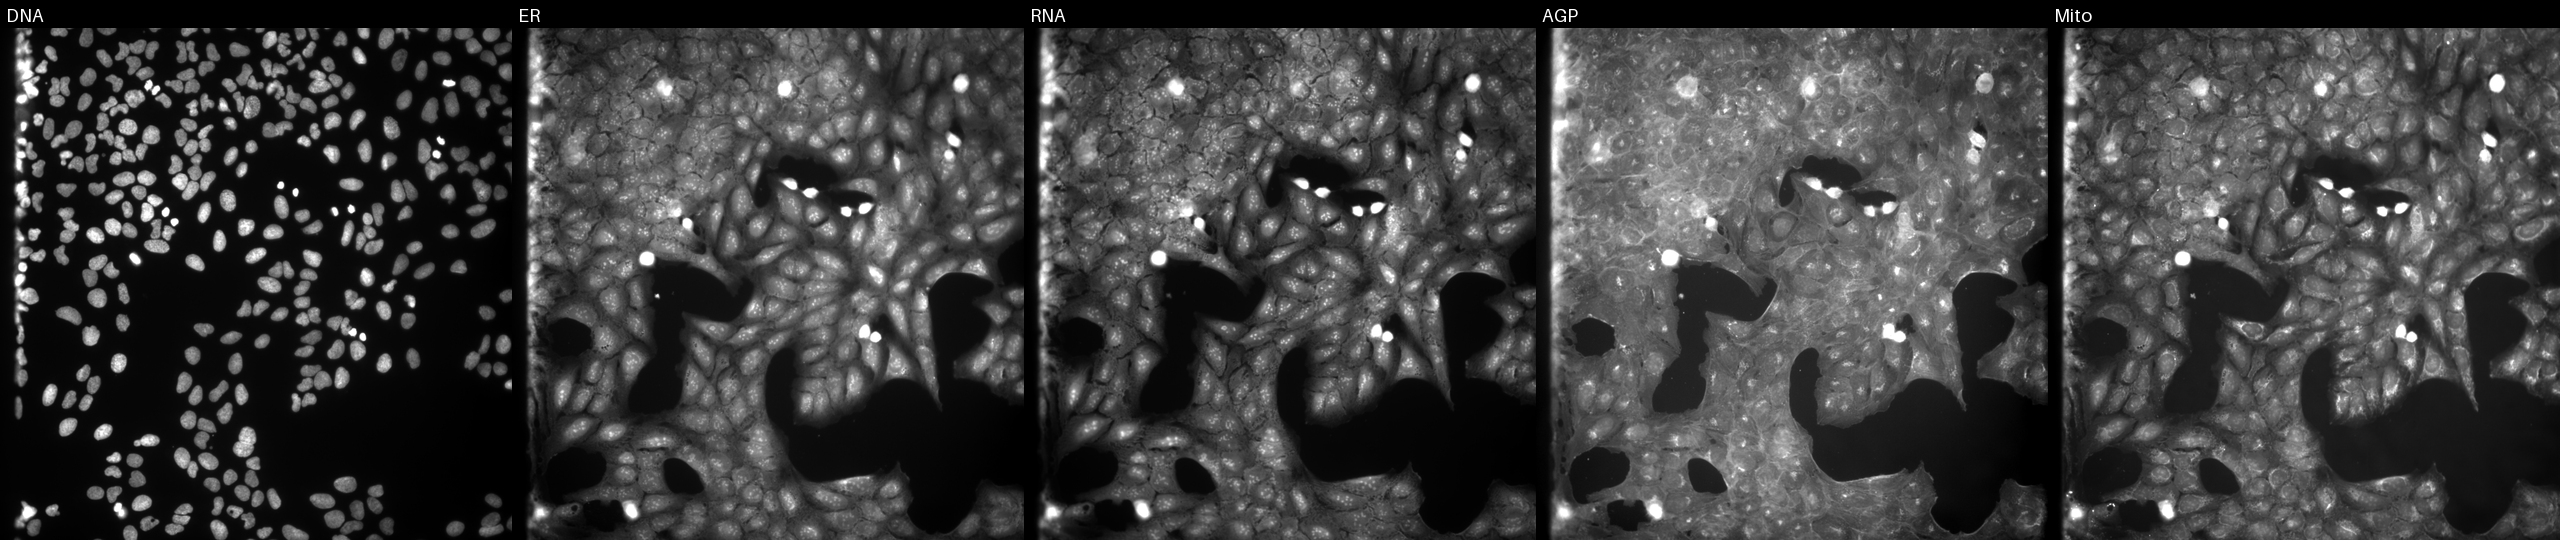
JUMP Cell Painting — COMPOUND plate. U2OS cells perturbed with a small-molecule compound (InChIKey KXTRDSKEGLBEJO-UHFFFAOYSA-N) (JUMP id JCP2022_047672). Panels show, left to right, DNA, ER, RNA, AGP, and Mito. Source 9, plate GR00003381, well G11.